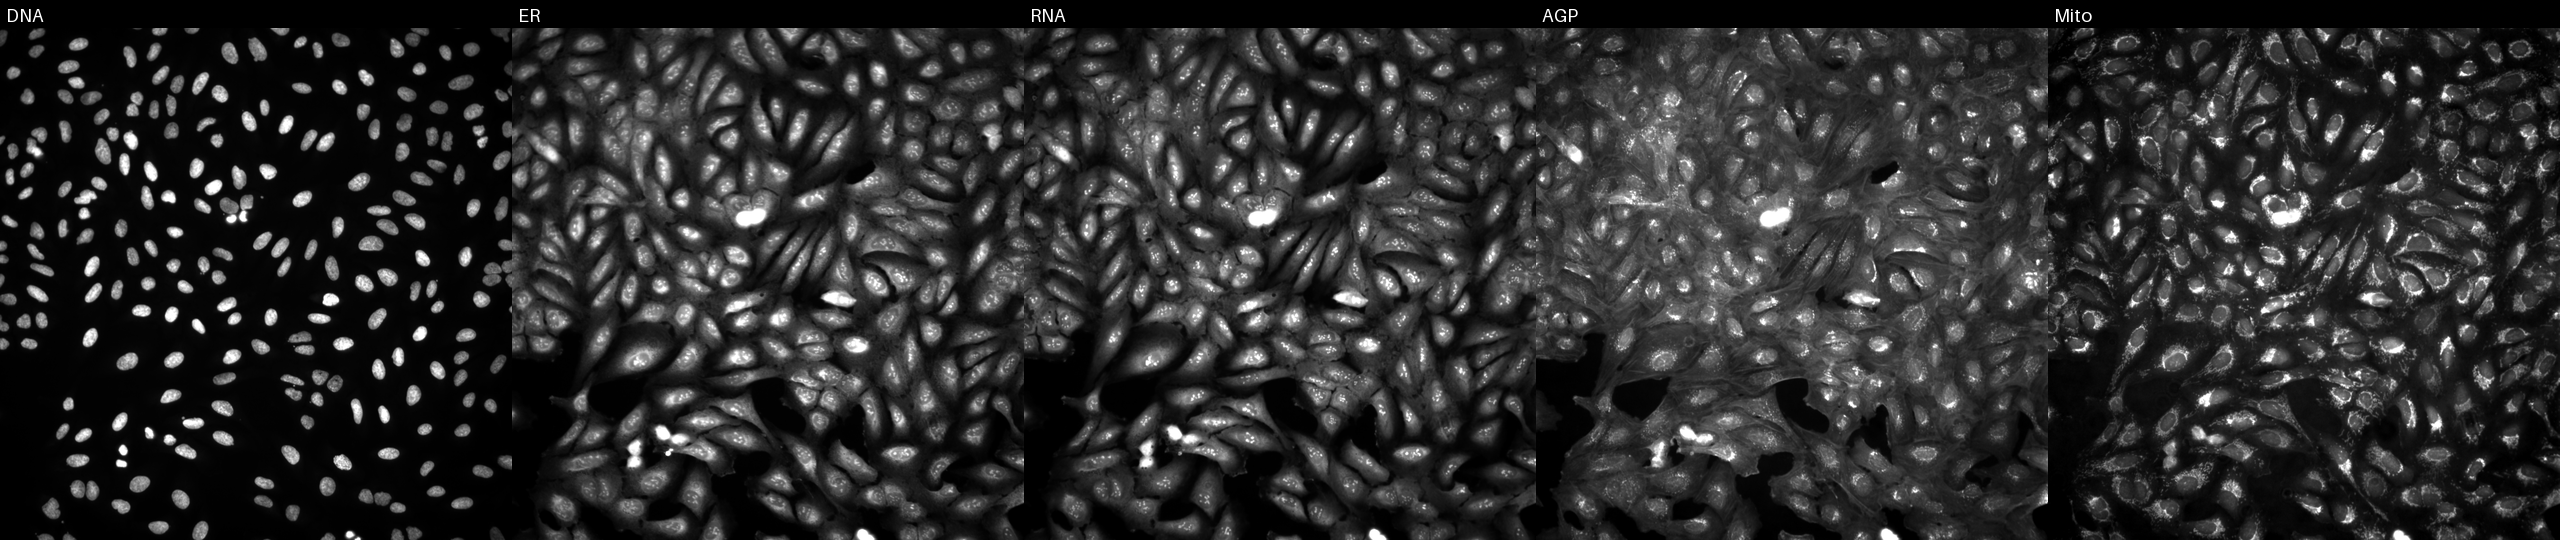
JUMP Cell Painting — ORF plate. U2OS cells untreated (empty-well control) (JUMP id JCP2022_999999). The five panels, left to right, show DNA, ER, RNA, AGP, and Mito.